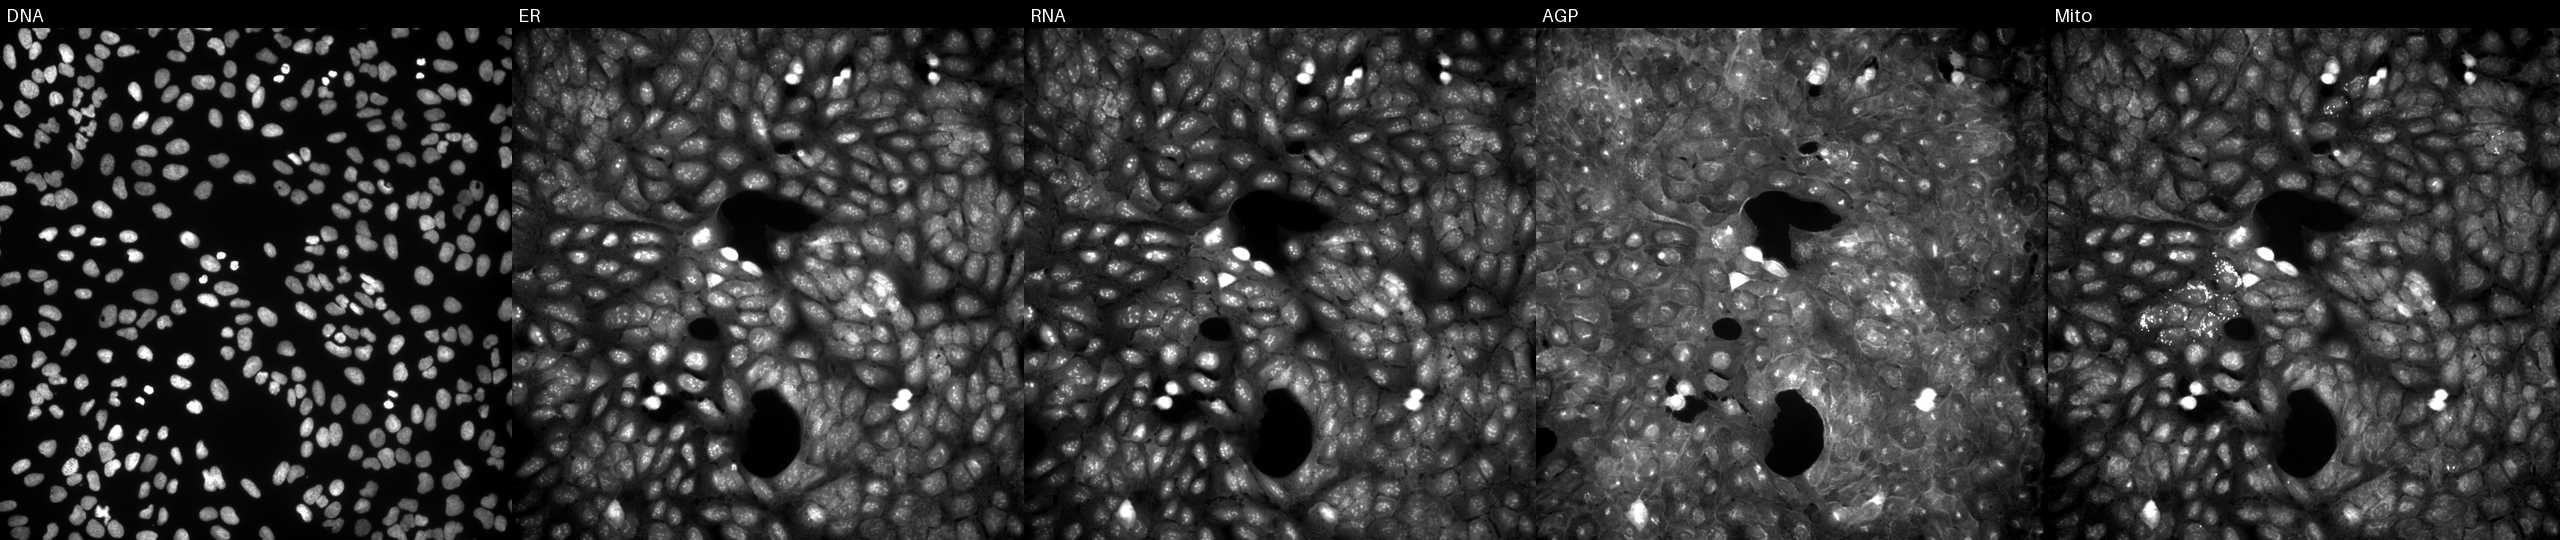
High-content fluorescence microscopy (Cell Painting). Cell line: U2OS. Perturbation: treated with a small-molecule compound (InChIKey SUVAYMBUCQBFFX-UHFFFAOYSA-N) [SMILES: CN(C)c1ccc(C=c2sc3nc4ccccc4n3c2=O)cc1]. Channels (left→right): Hoechst 33342, concanavalin A, SYTO 14, phalloidin and WGA, MitoTracker.